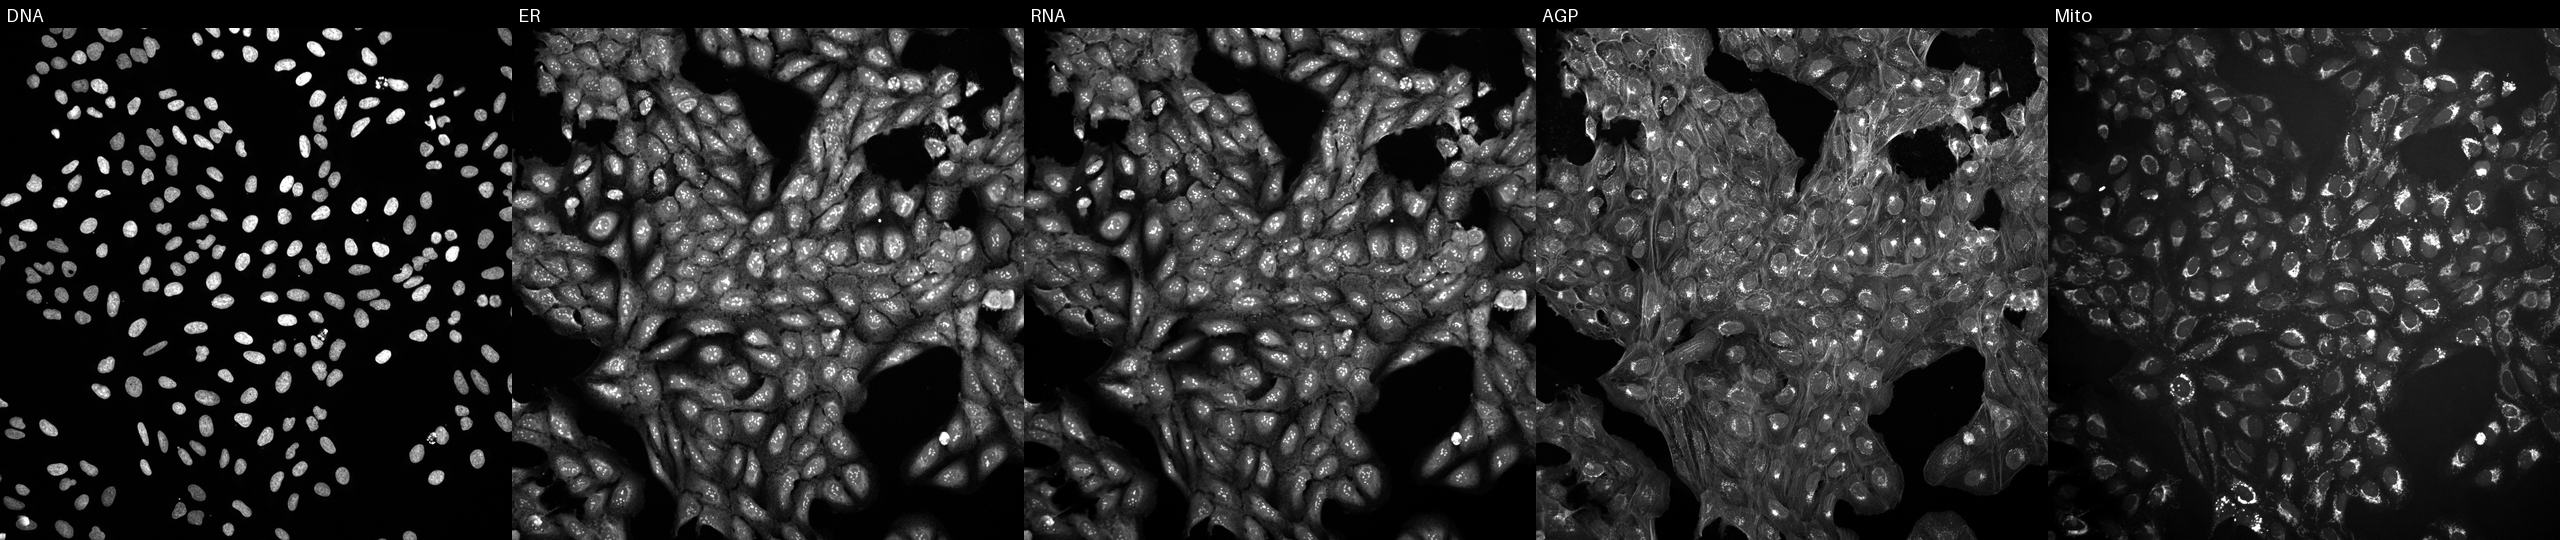
High-content fluorescence microscopy (Cell Painting). Cell line: U2OS. Perturbation: in an empty control well (no perturbation) (JUMP id JCP2022_999999). Channels (left→right): Hoechst 33342, concanavalin A, SYTO 14, phalloidin and WGA, MitoTracker.